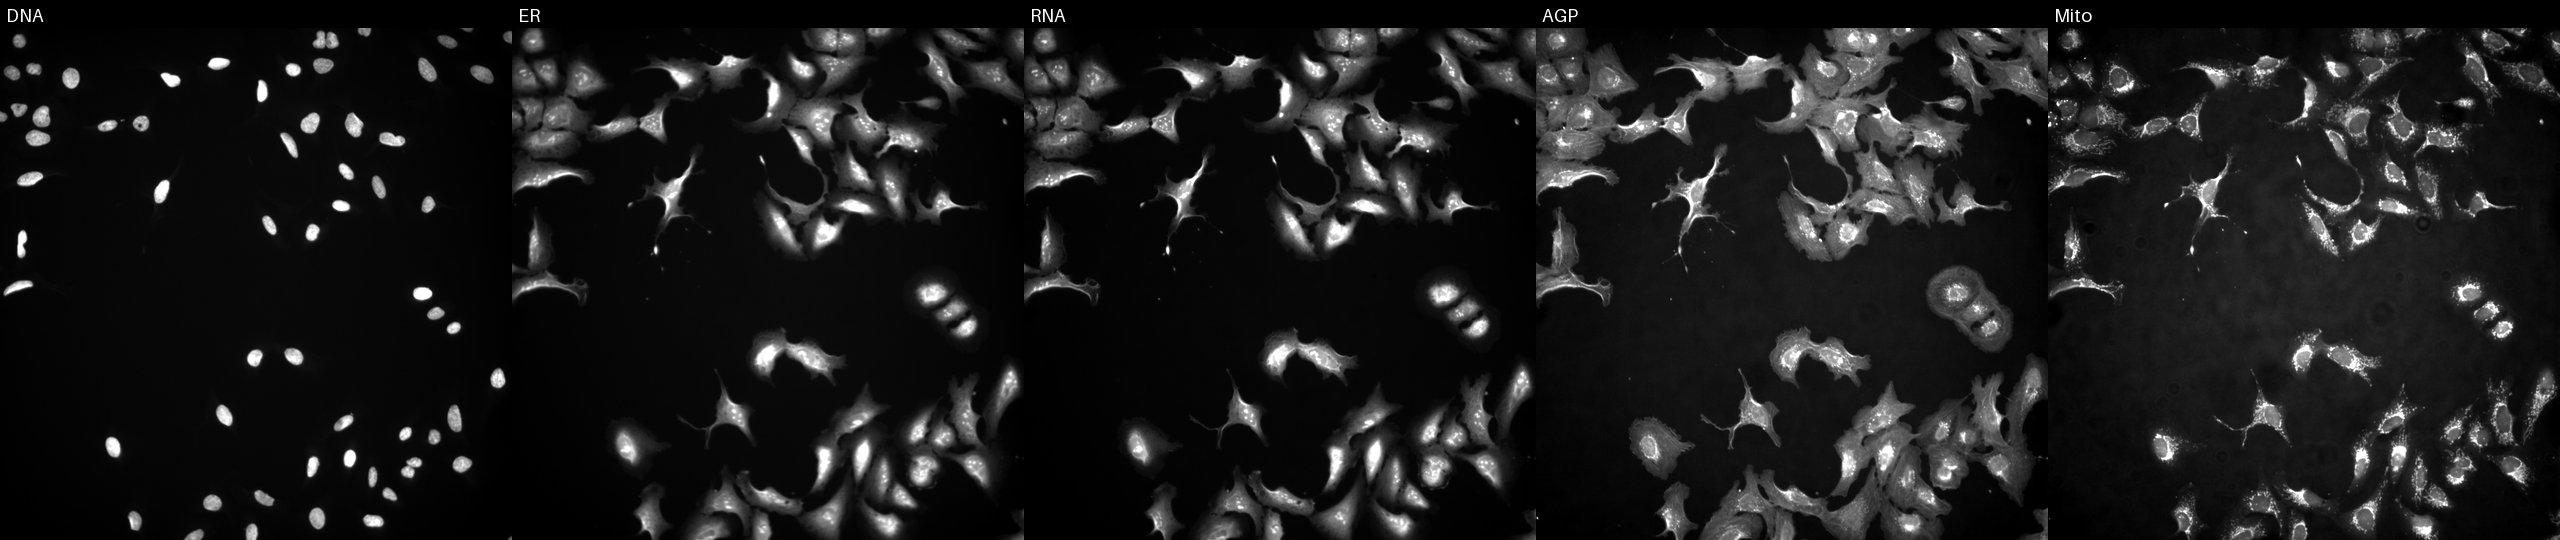
JUMP Cell Painting — ORF plate. U2OS cells overexpressing ZNF274 via ORF transduction. From left to right: DNA (nuclei); ER (endoplasmic reticulum); RNA (nucleoli and cytoplasmic RNA); AGP (actin cytoskeleton, Golgi, and plasma membrane); Mito (mitochondria).